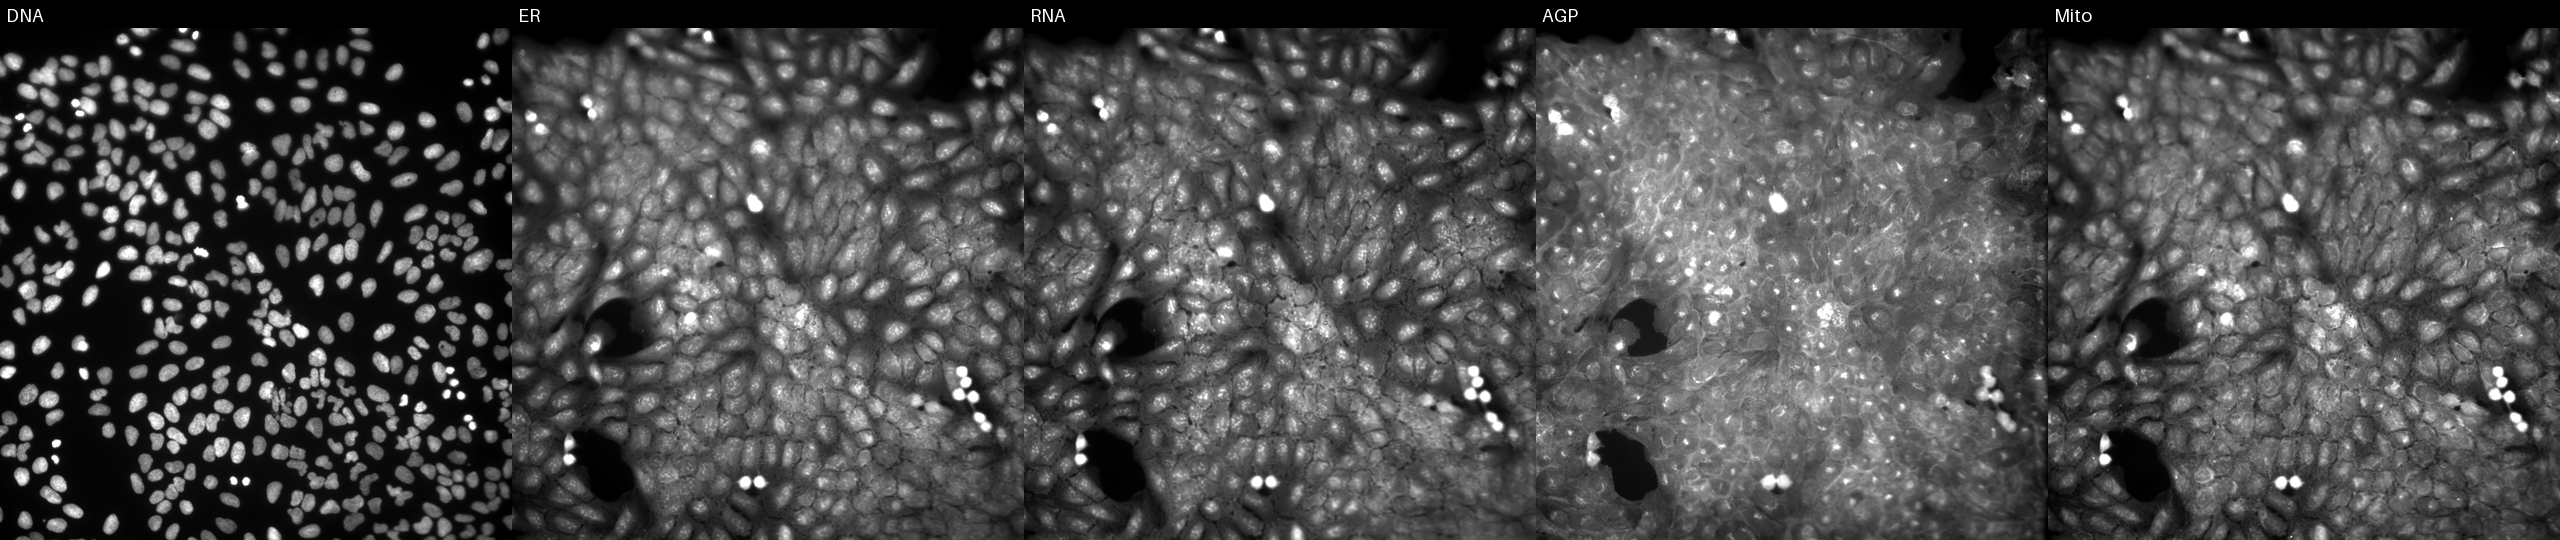
This image strip shows the five Cell Painting channels for a single field of U2OS cells exposed to a small-molecule compound (InChIKey SFPOZDNMRSUUFC-UHFFFAOYSA-N). From left to right: DNA, ER, RNA, AGP, and Mito.